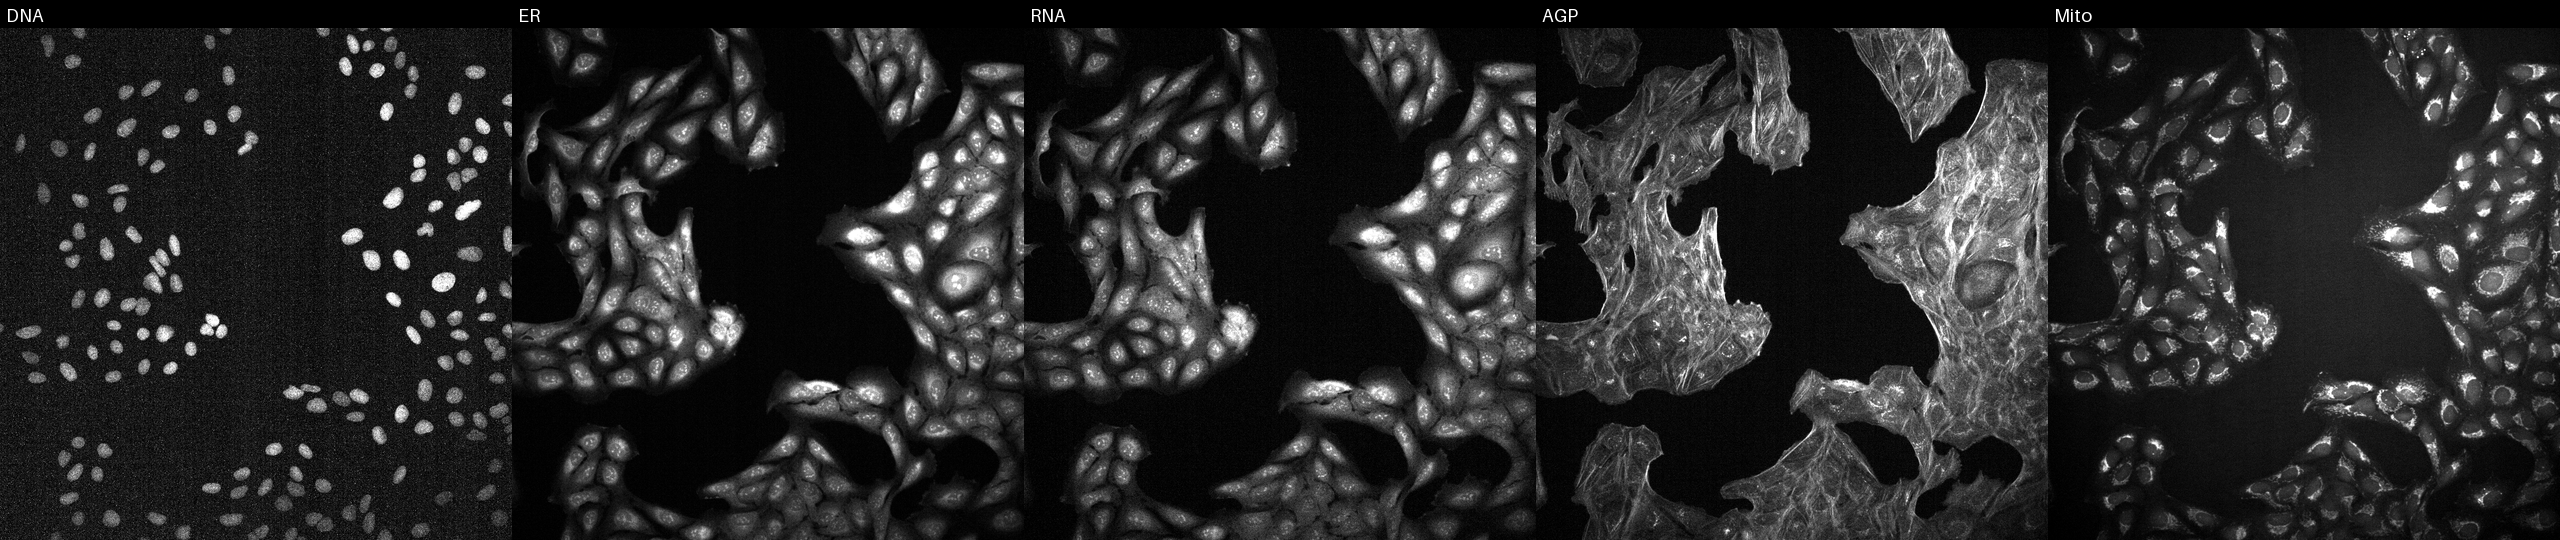
From left to right: DNA (nuclei); ER (endoplasmic reticulum); RNA (nucleoli and cytoplasmic RNA); AGP (actin cytoskeleton, Golgi, and plasma membrane); Mito (mitochondria). U2OS osteosarcoma cells with an unidentified perturbation (not annotated in JUMP metadata). Cell Painting assay, JUMP-CP dataset.